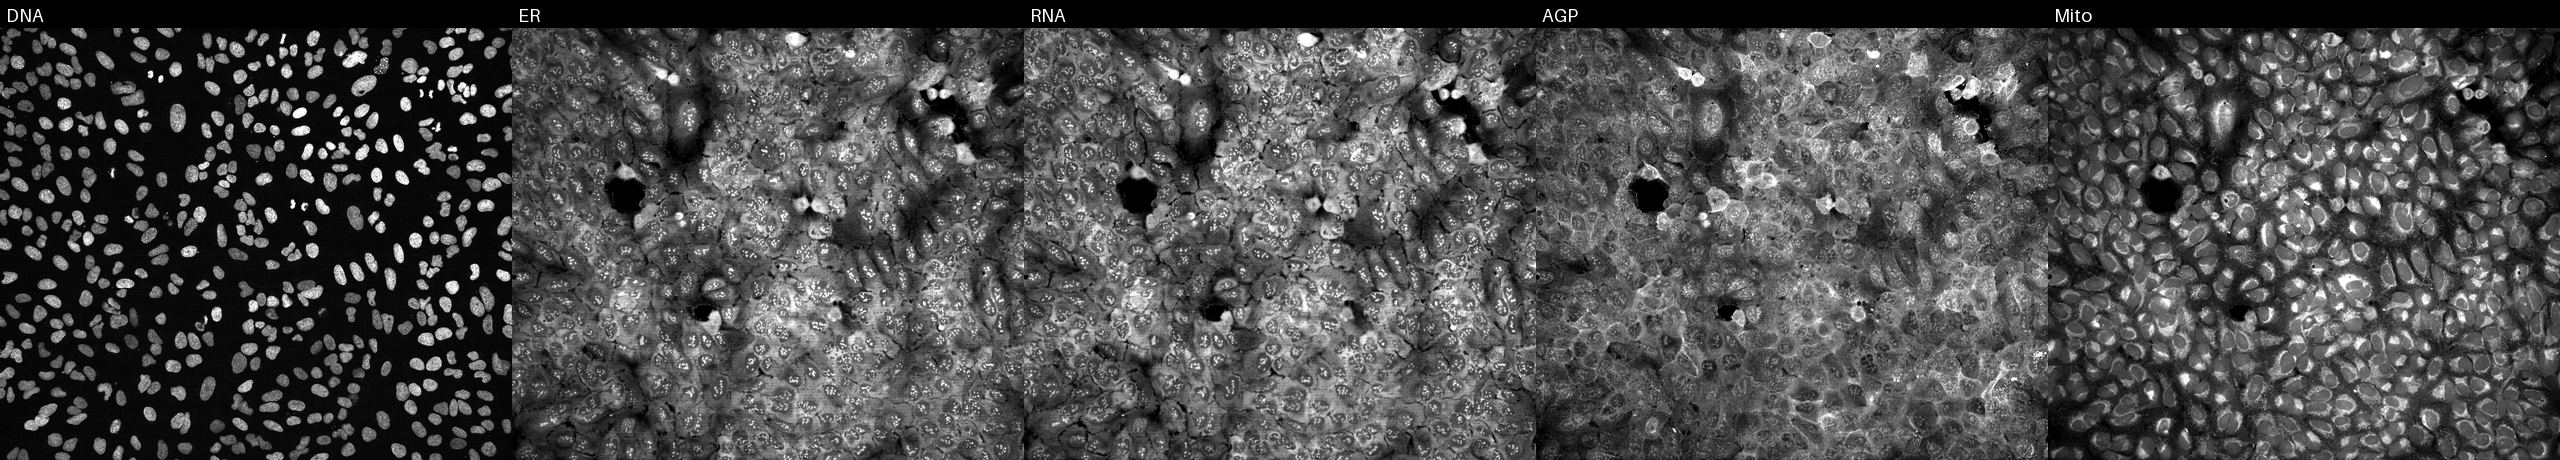
This image strip shows the five Cell Painting channels for a single field of U2OS cells with ACOX1 knocked out by CRISPR. From left to right: DNA, ER, RNA, AGP, and Mito.